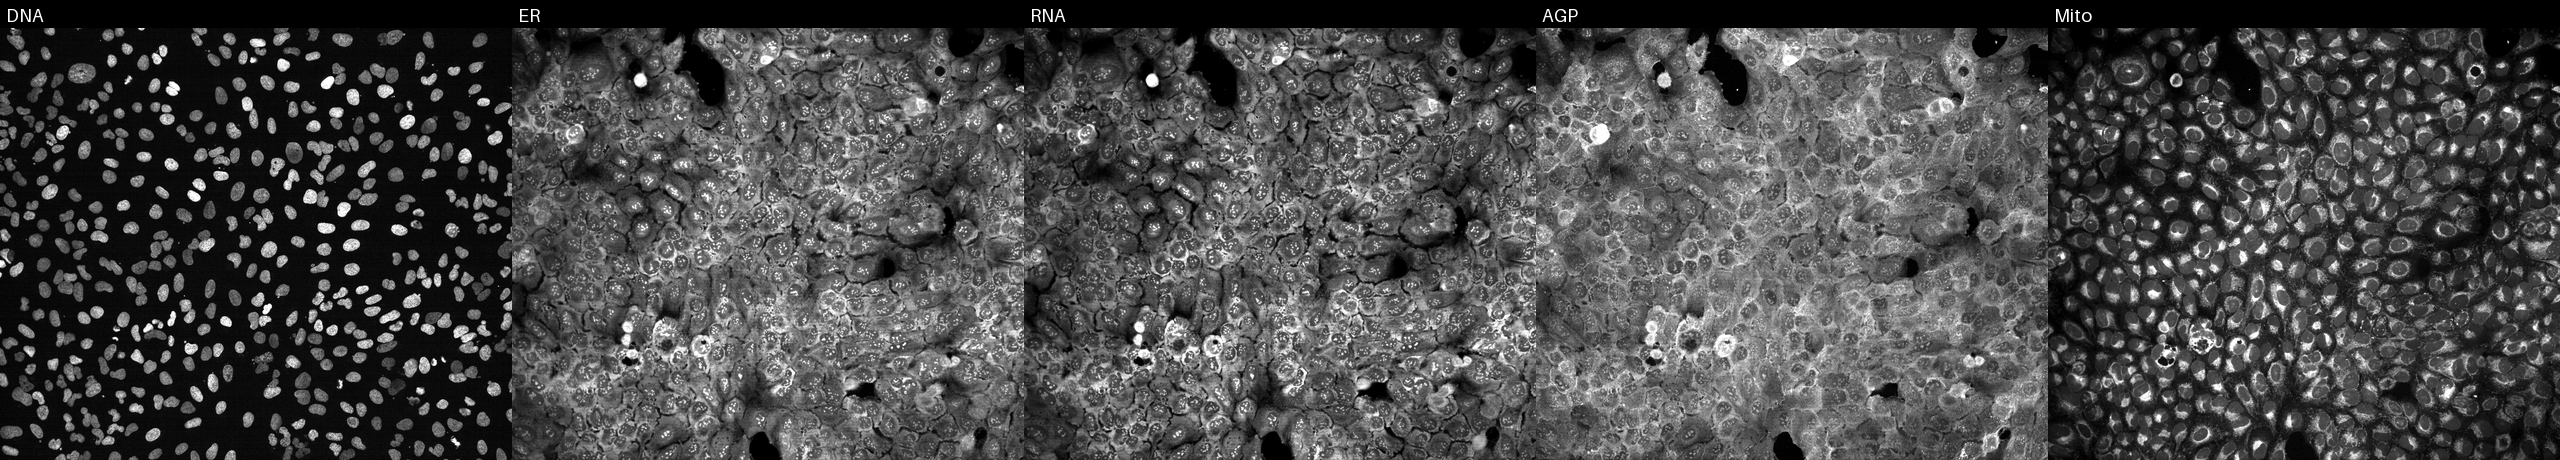
This image strip shows the five Cell Painting channels for a single field of U2OS cells with HSD17B11 knocked out by CRISPR. Panels show, left to right, Hoechst 33342, concanavalin A, SYTO 14, phalloidin and WGA, MitoTracker. Source 13, plate CP-CC9-R3-02, well K16.